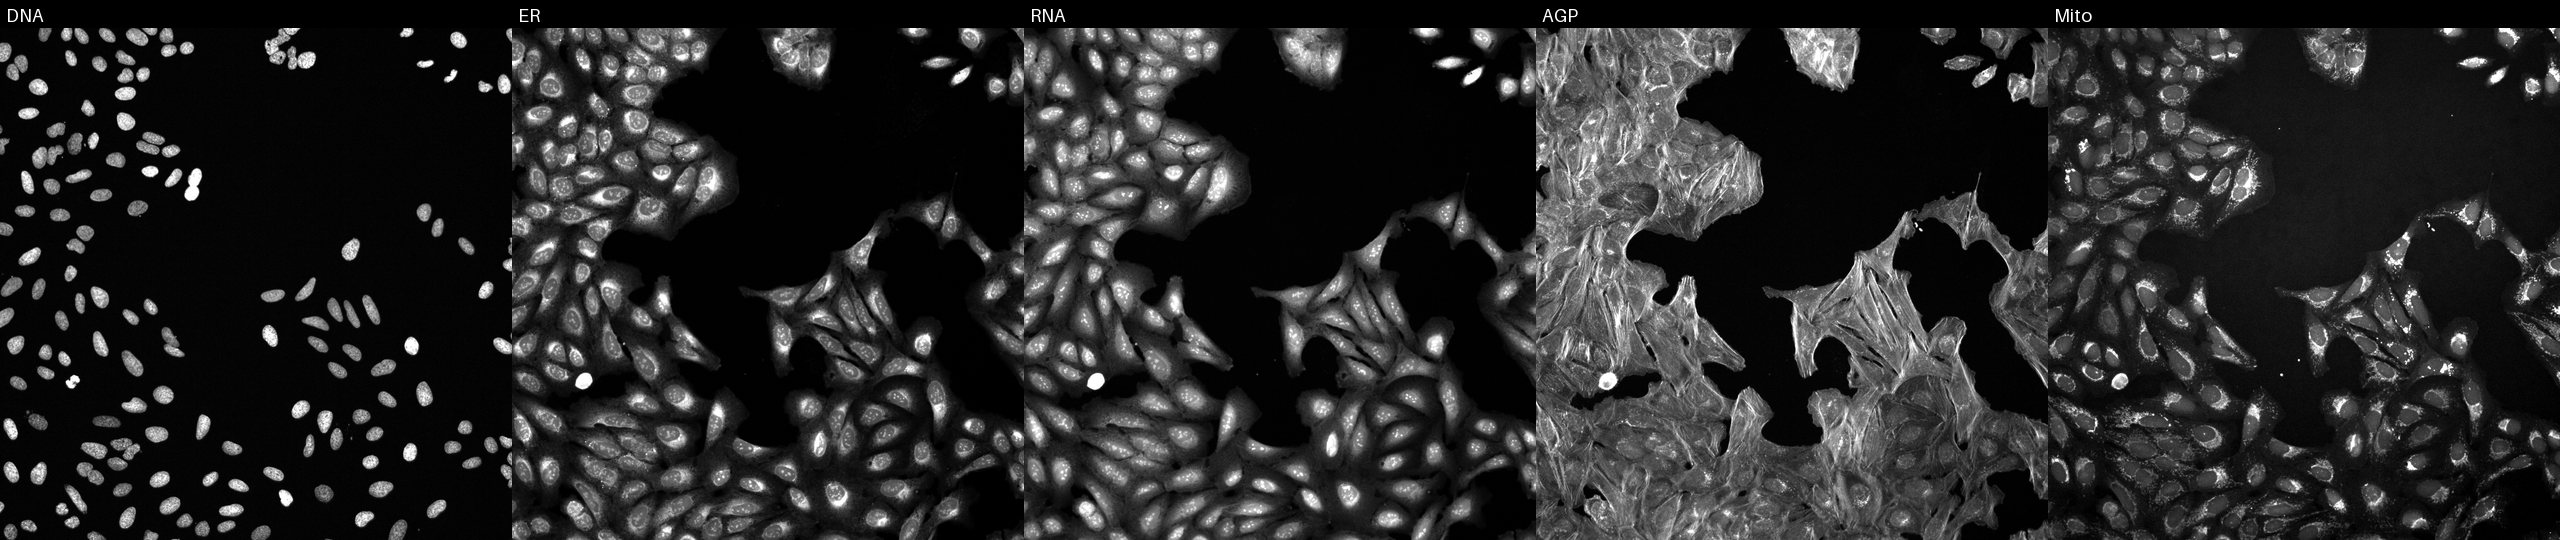
U2OS cells, Cell Painting assay, perturbed with a small-molecule compound (InChIKey LZIIKYOHSLDCCV-UHFFFAOYSA-N). Panels show, left to right, DNA (nuclei); ER (endoplasmic reticulum); RNA (nucleoli and cytoplasmic RNA); AGP (actin cytoskeleton, Golgi, and plasma membrane); Mito (mitochondria). Each panel is percentile-stretched 16-bit fluorescence.